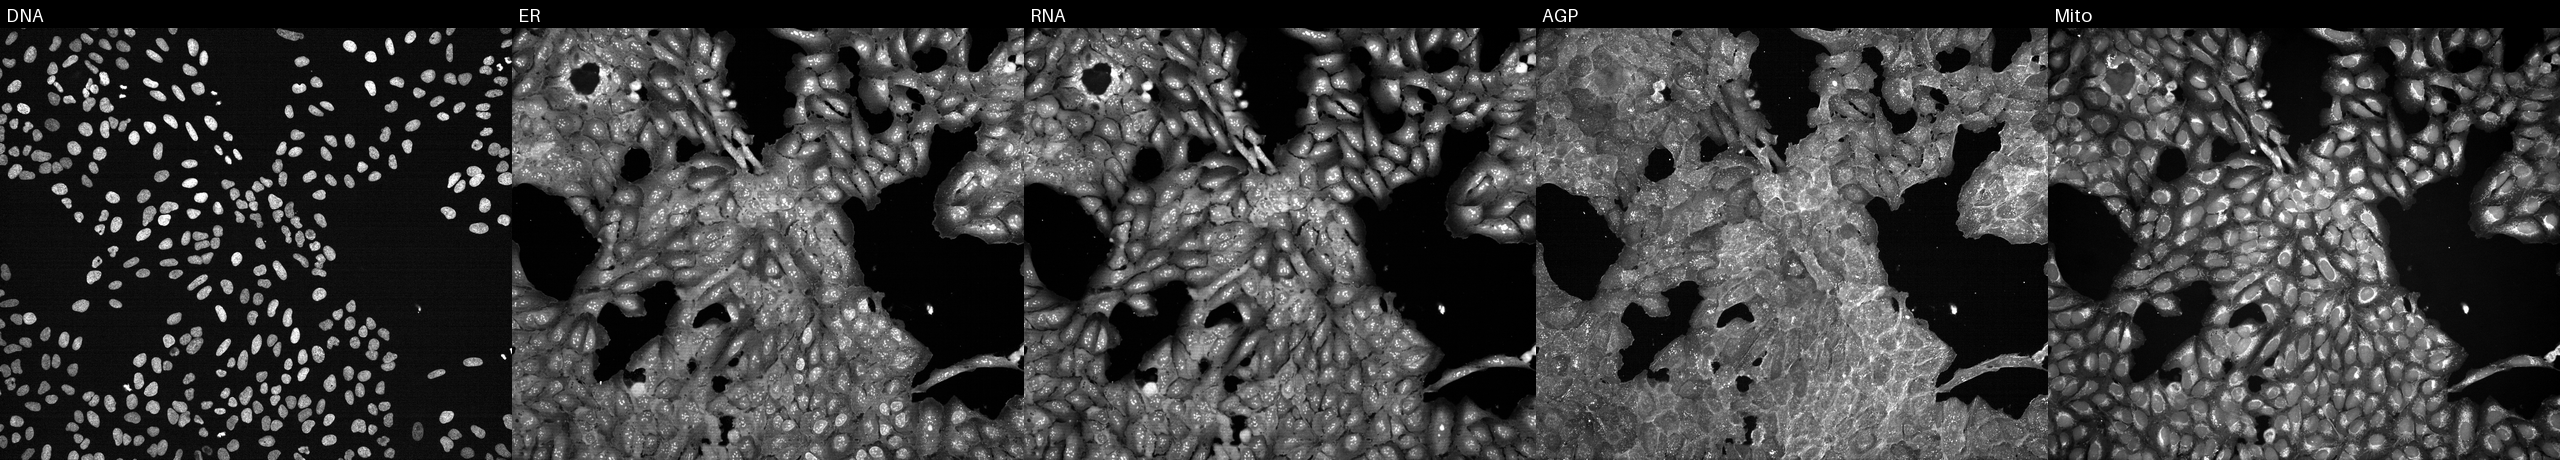
U2OS cells, Cell Painting assay, perturbed with a small-molecule compound (InChIKey CKTSBUTUHBMZGZ-UHFFFAOYSA-N). The five panels, left to right, show DNA, ER, RNA, AGP, and Mito. Each panel is percentile-stretched 16-bit fluorescence.